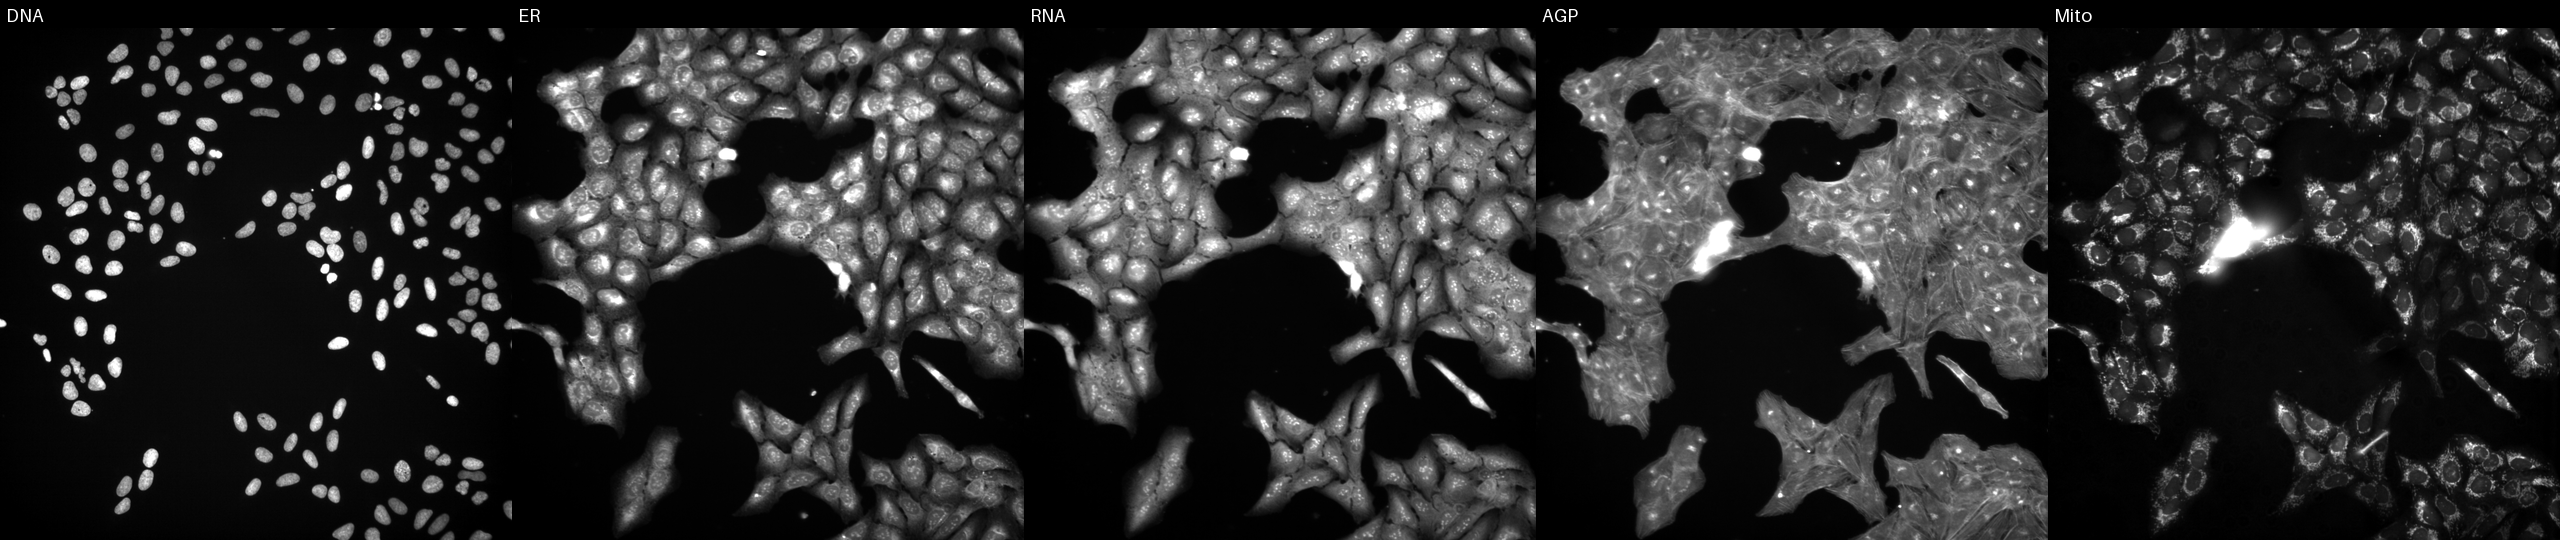
Five-channel Cell Painting image of U2OS cells exposed to DMSO alone as a negative control. From left to right: Hoechst 33342, concanavalin A, SYTO 14, phalloidin and WGA, MitoTracker.